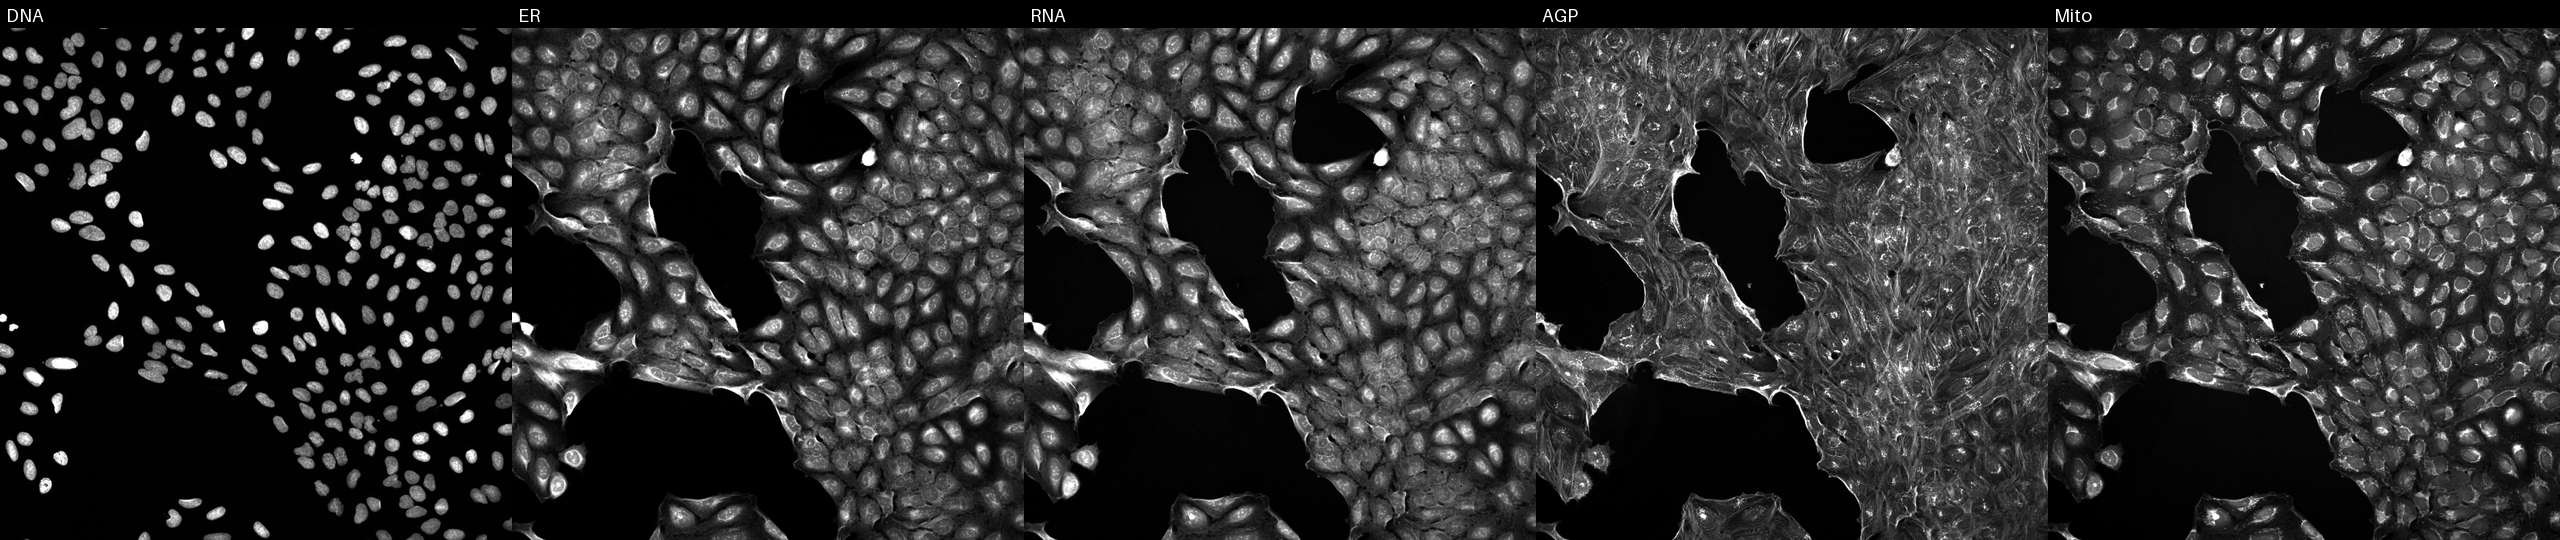
JUMP Cell Painting — TARGET2 plate. U2OS cells perturbed with a small-molecule compound (InChIKey XSDQTOBWRPYKKA-UHFFFAOYSA-N) [SMILES: N=C(N)NC(=O)c1nc(Cl)c(=N)[nH]c1N]. The five panels, left to right, show Hoechst 33342, concanavalin A, SYTO 14, phalloidin and WGA, MitoTracker. Source 5, plate ACPJUM012, well K11.